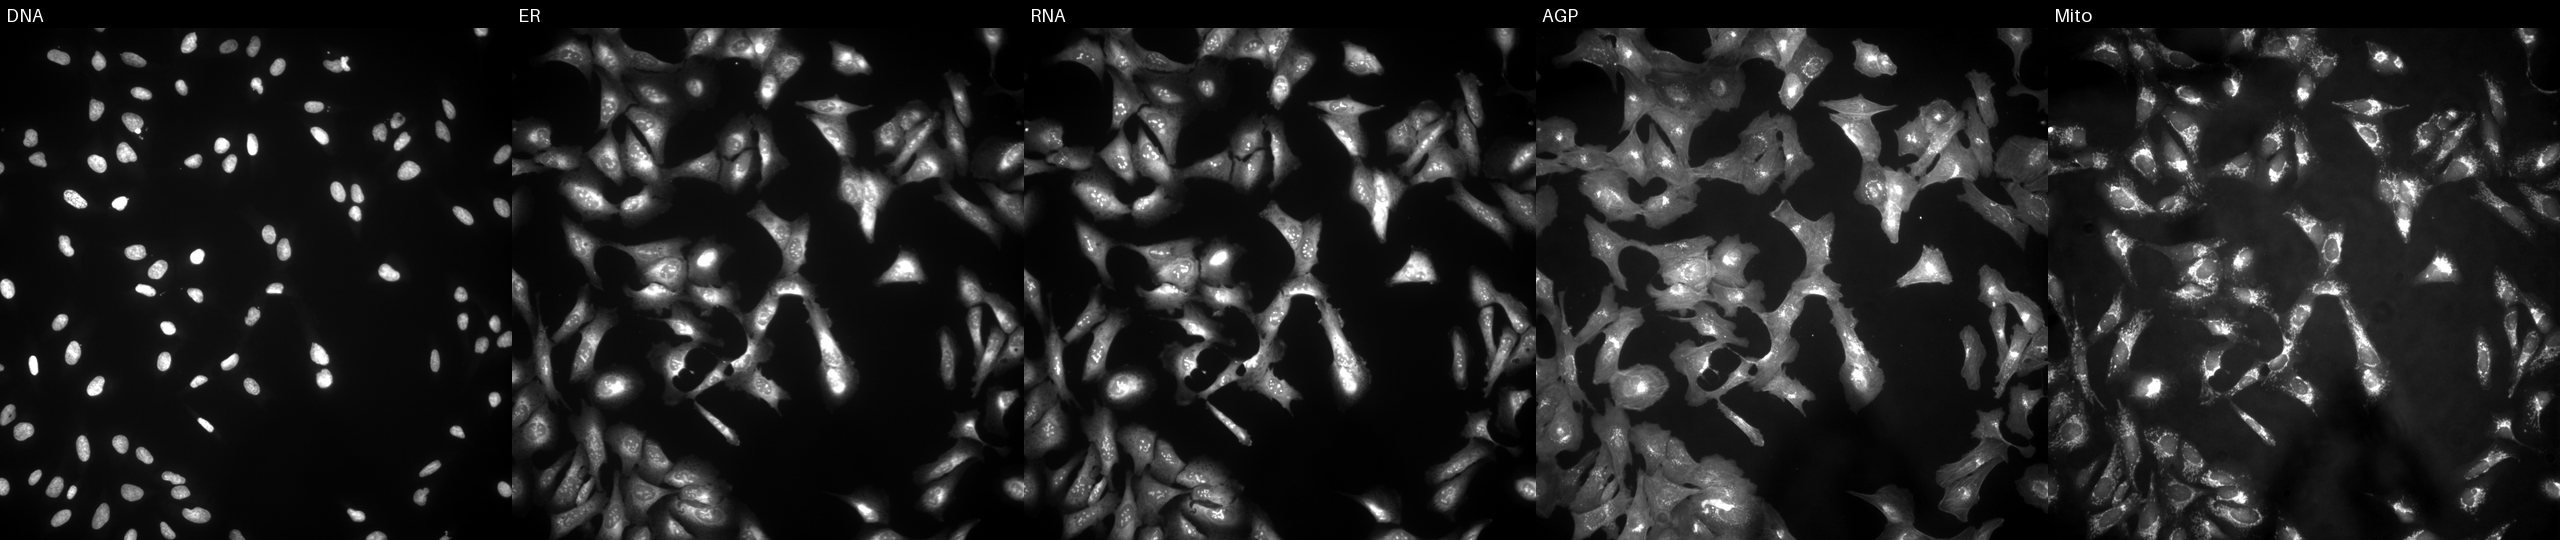
From left to right: DNA, ER, RNA, AGP, and Mito. U2OS osteosarcoma cells overexpressing SLC38A4 via ORF transduction (JUMP id JCP2022_907916). Cell Painting assay, JUMP-CP dataset.